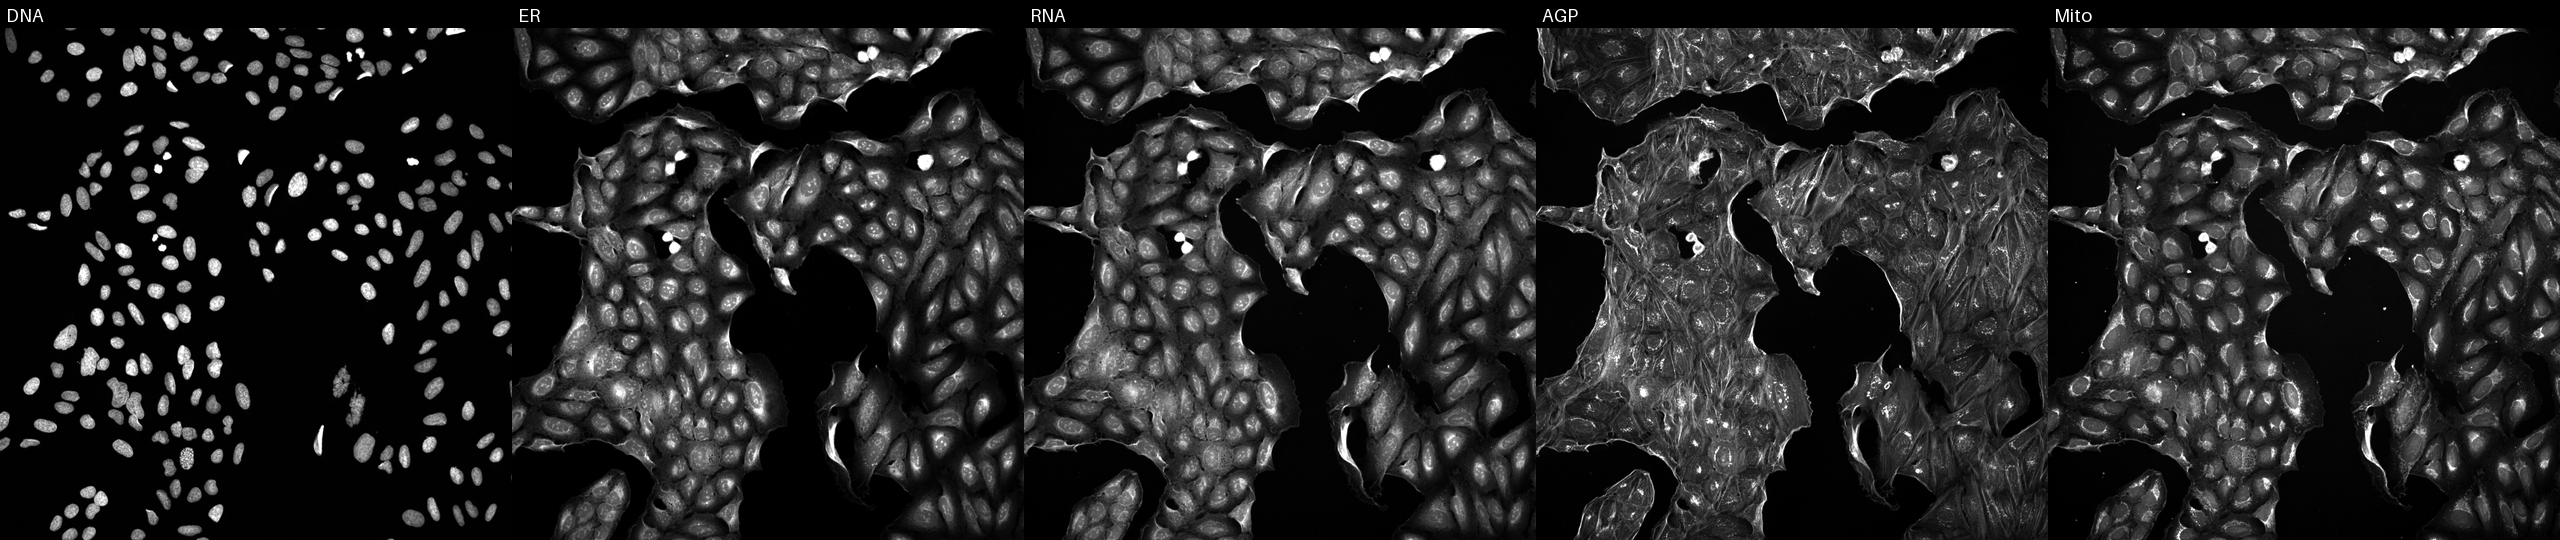
This image strip shows the five Cell Painting channels for a single field of U2OS cells exposed to DMSO alone as a negative control. Channels (left→right): Hoechst 33342, concanavalin A, SYTO 14, phalloidin and WGA, MitoTracker. Source 5, plate APTJUM105, well A02.